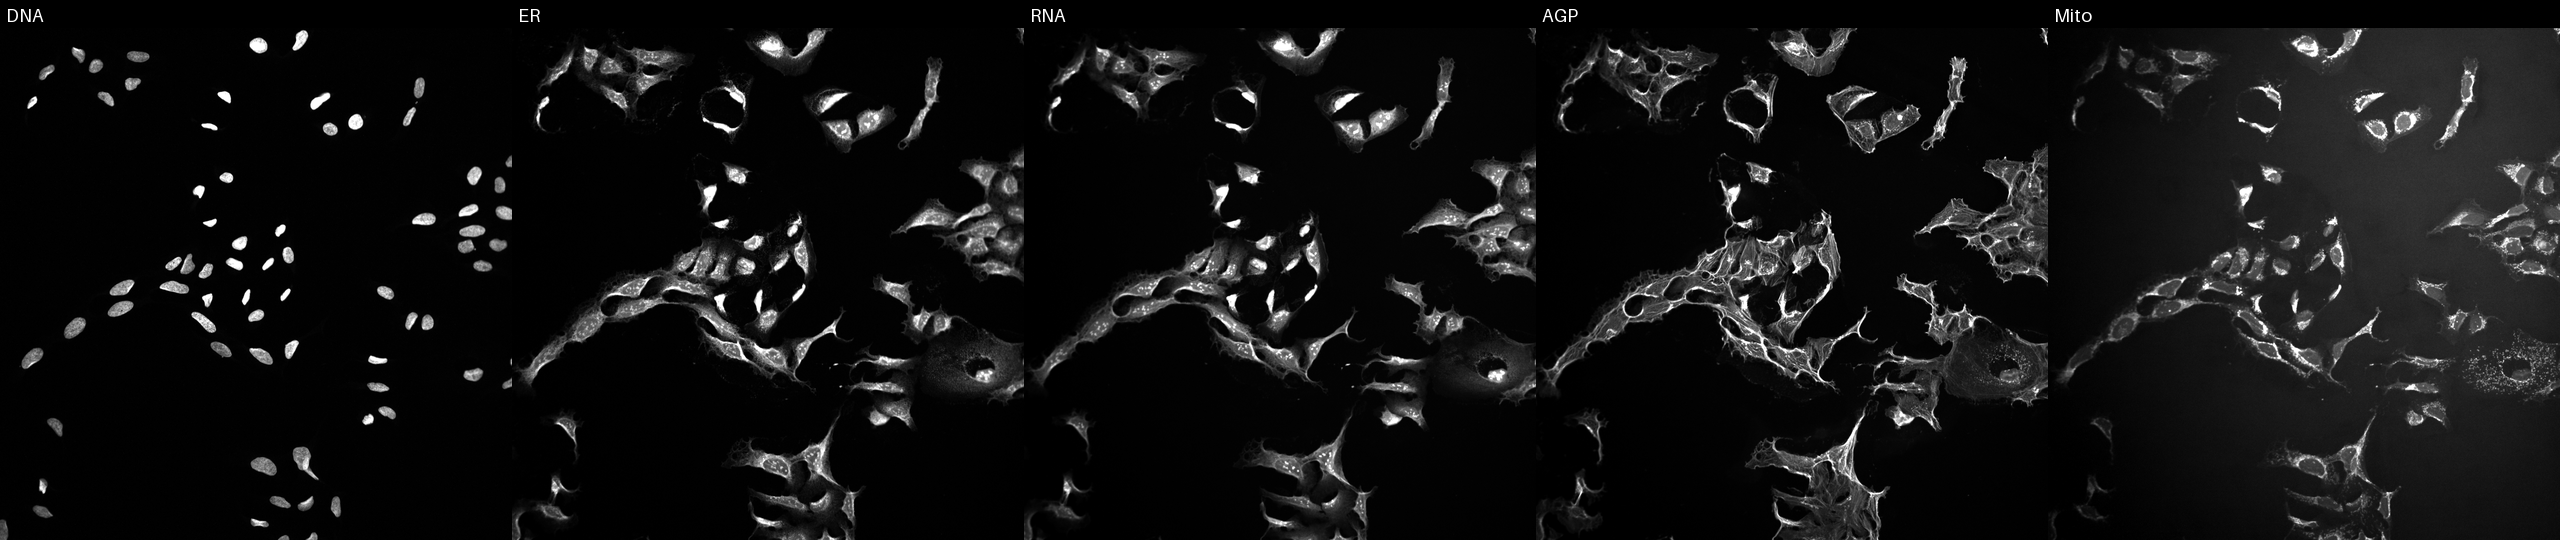
Channels (left→right): Hoechst 33342, concanavalin A, SYTO 14, phalloidin and WGA, MitoTracker. U2OS osteosarcoma cells perturbed with a small-molecule compound (InChIKey HFNKQEVNSGCOJV-UHFFFAOYSA-N) (JUMP id JCP2022_029868). Cell Painting assay, JUMP-CP dataset. Source 10, plate Dest210726-160150, well J22.